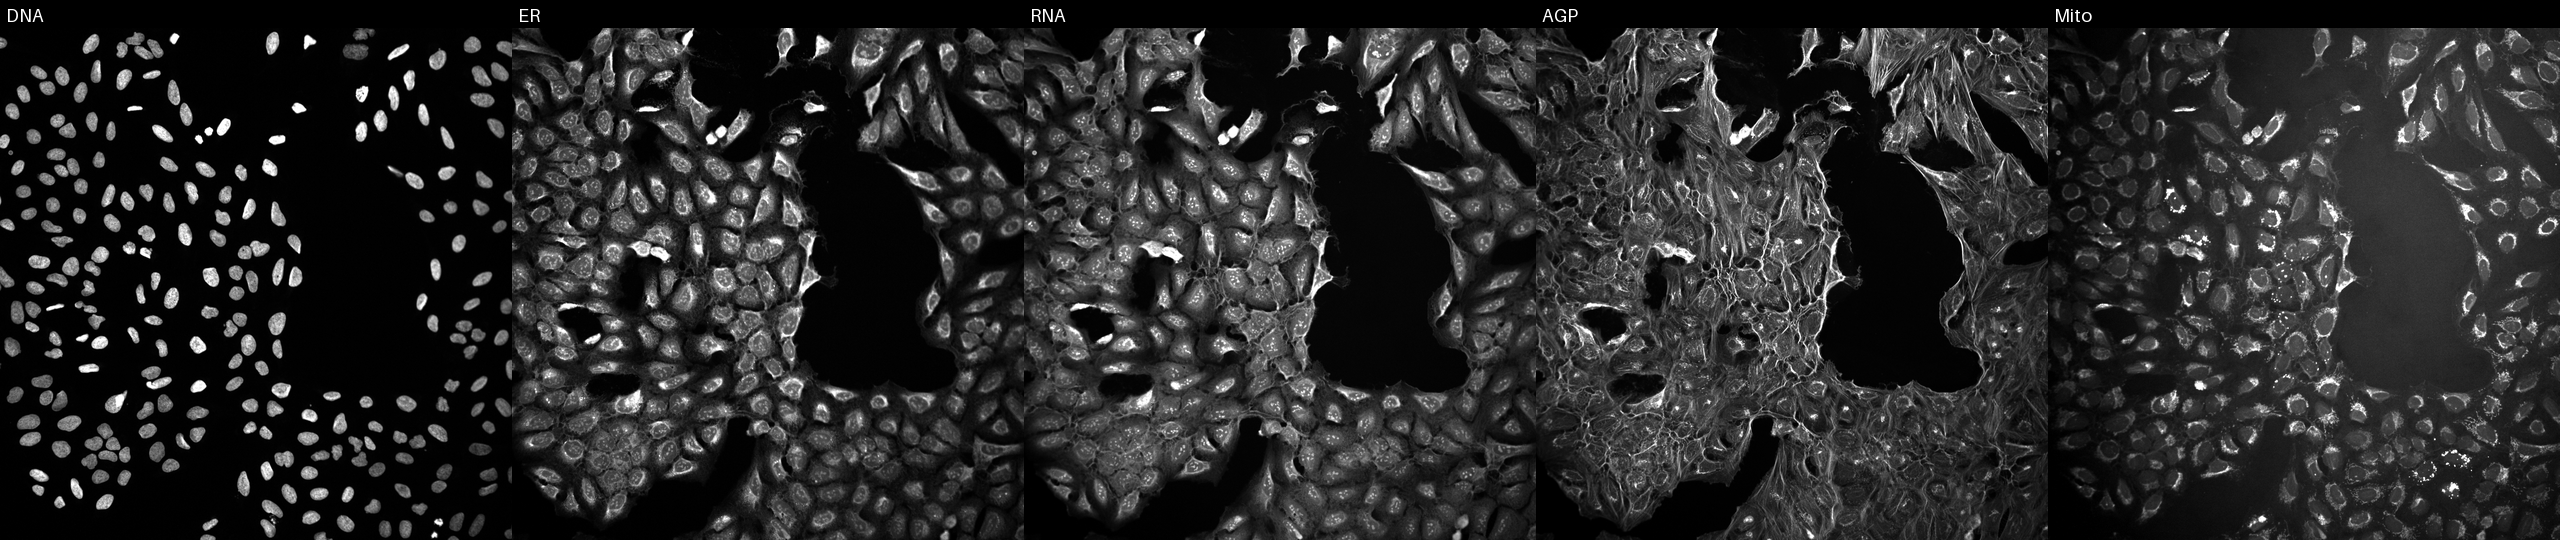
This image strip shows the five Cell Painting channels for a single field of U2OS cells treated with a small-molecule compound (InChIKey NHBJTNIRLWPQMQ-UHFFFAOYSA-N) [SMILES: O=C(NCCC(CCO)c1cccs1)c1cncc(Br)c1]. Channels (left→right): Hoechst 33342, concanavalin A, SYTO 14, phalloidin and WGA, MitoTracker. Source 10, plate Dest210531-152324, well M18.